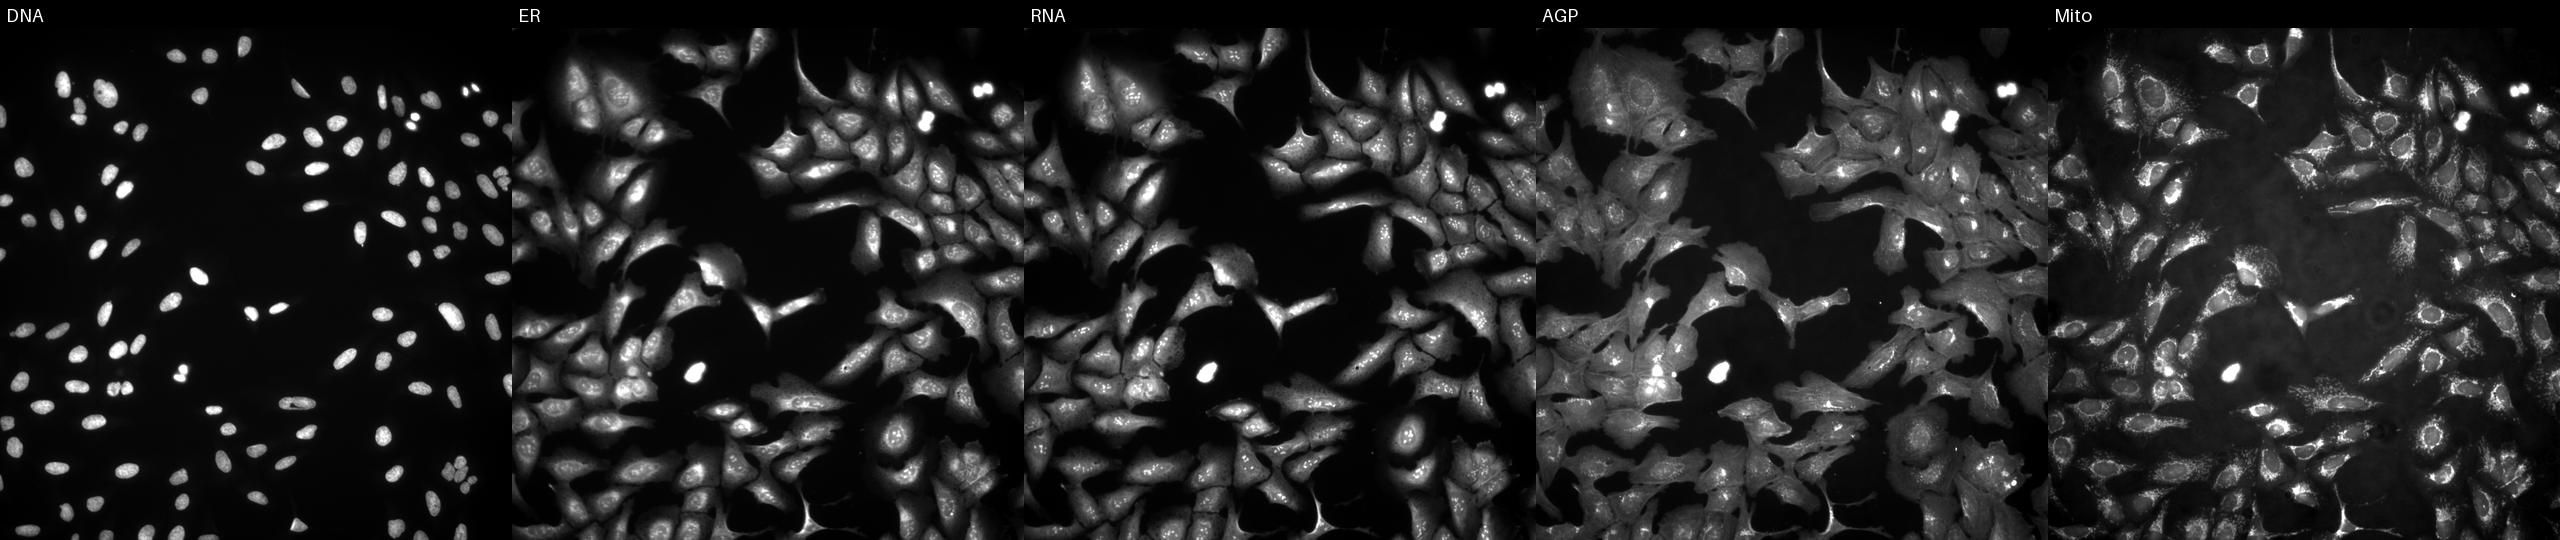
U2OS cells, Cell Painting assay, transduced with an ORF construct for STK4 (JUMP id JCP2022_910409). From left to right: Hoechst 33342, concanavalin A, SYTO 14, phalloidin and WGA, MitoTracker. Each panel is percentile-stretched 16-bit fluorescence. Source 4, plate BR00123509, well H05.